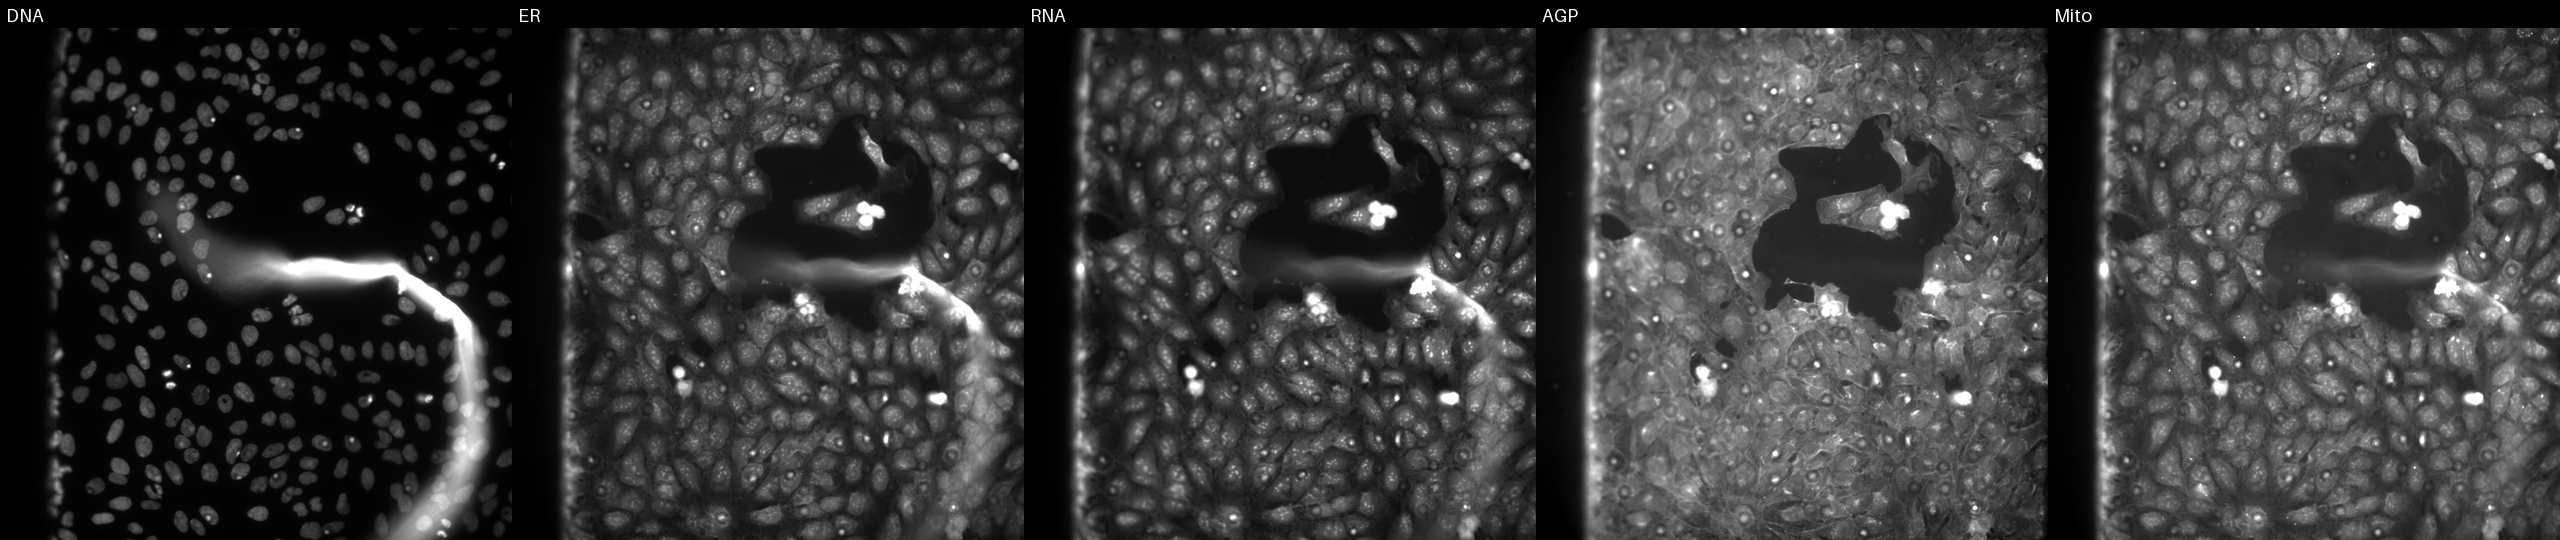
Channels (left→right): DNA, ER, RNA, AGP, and Mito. U2OS osteosarcoma cells exposed to the positive-control compound aloxistatin. Cell Painting assay, JUMP-CP dataset.